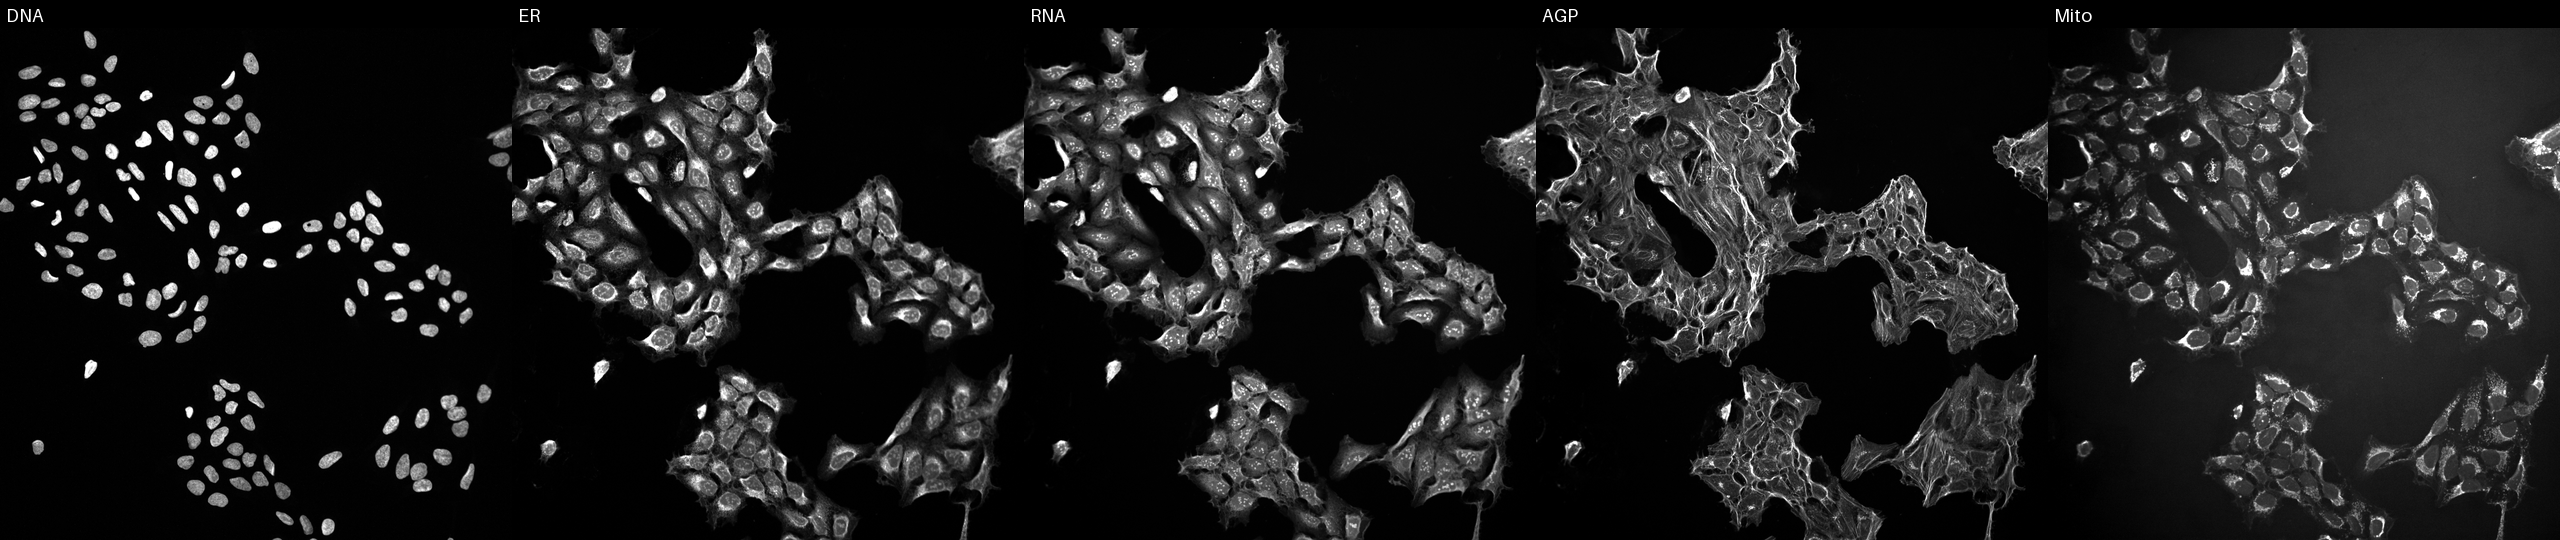
JUMP Cell Painting — TARGET2 plate. U2OS cells exposed to a small-molecule compound. Channels (left→right): Hoechst 33342, concanavalin A, SYTO 14, phalloidin and WGA, MitoTracker. Source 10, plate Dest210726-160150, well M17.